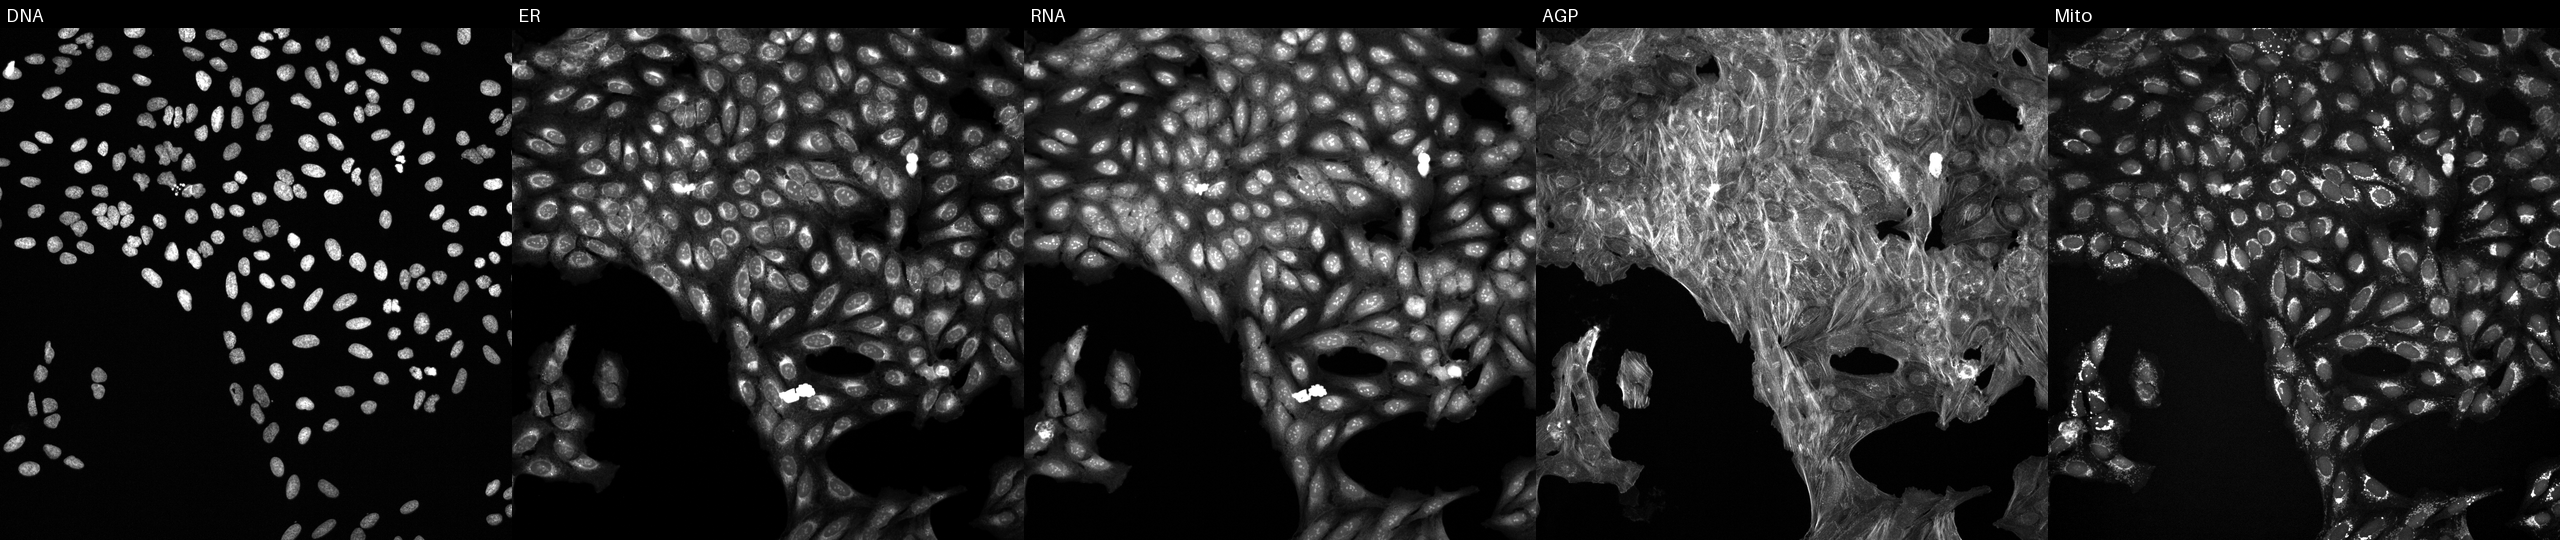
From left to right: DNA, ER, RNA, AGP, and Mito. U2OS osteosarcoma cells exposed to DMSO alone as a negative control. Cell Painting assay, JUMP-CP dataset.